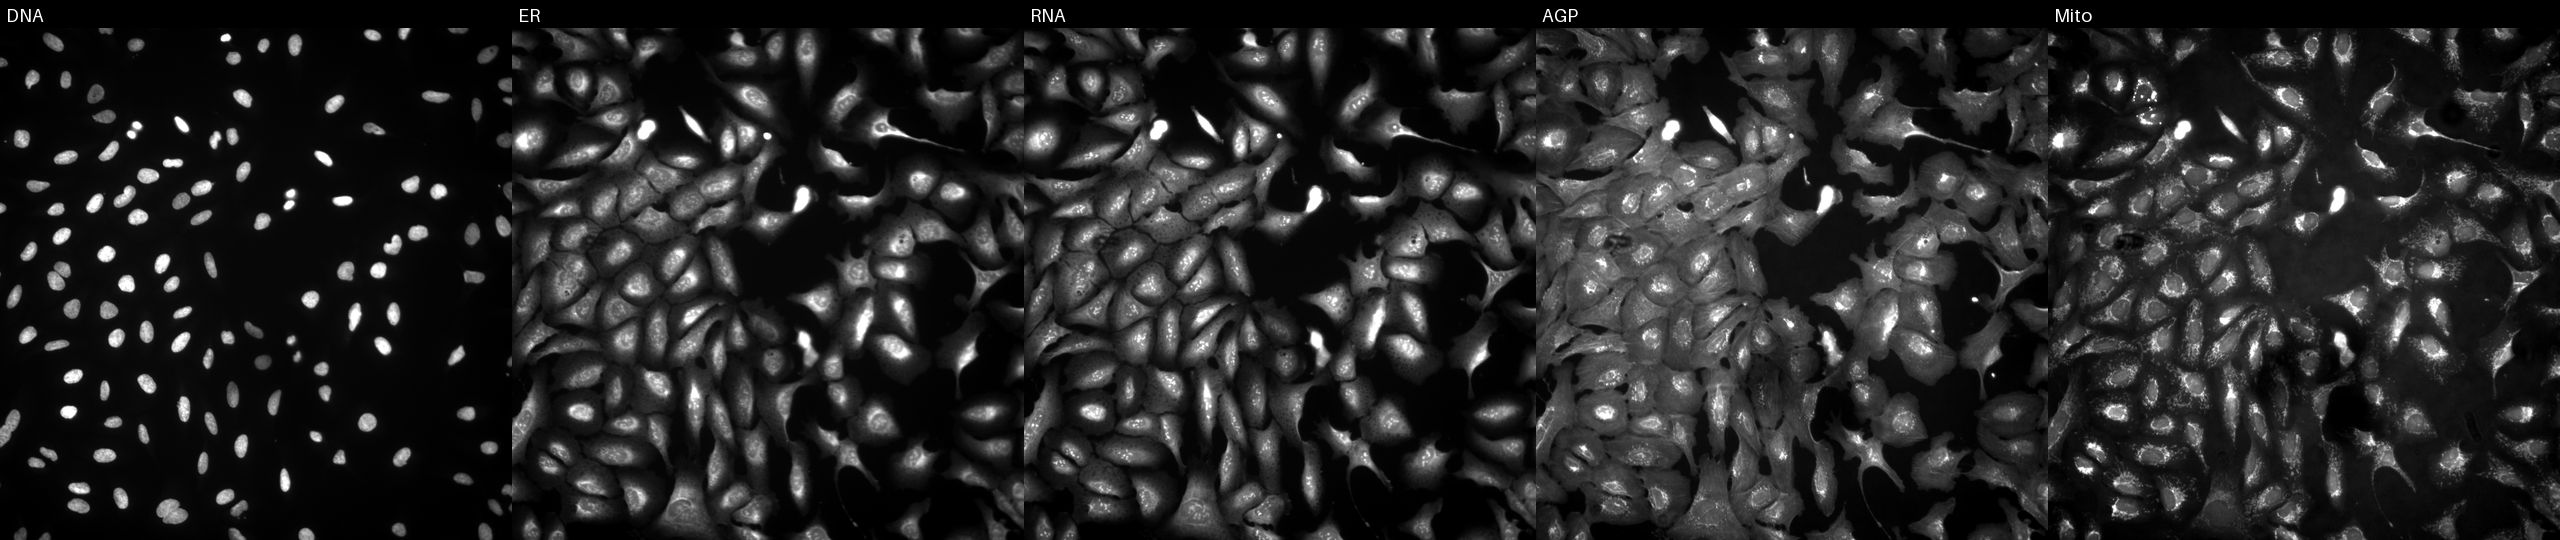
This image strip shows the five Cell Painting channels for a single field of U2OS cells transduced with an ORF construct for KIAA0087 (JUMP id JCP2022_909784). The five panels, left to right, show Hoechst 33342, concanavalin A, SYTO 14, phalloidin and WGA, MitoTracker.